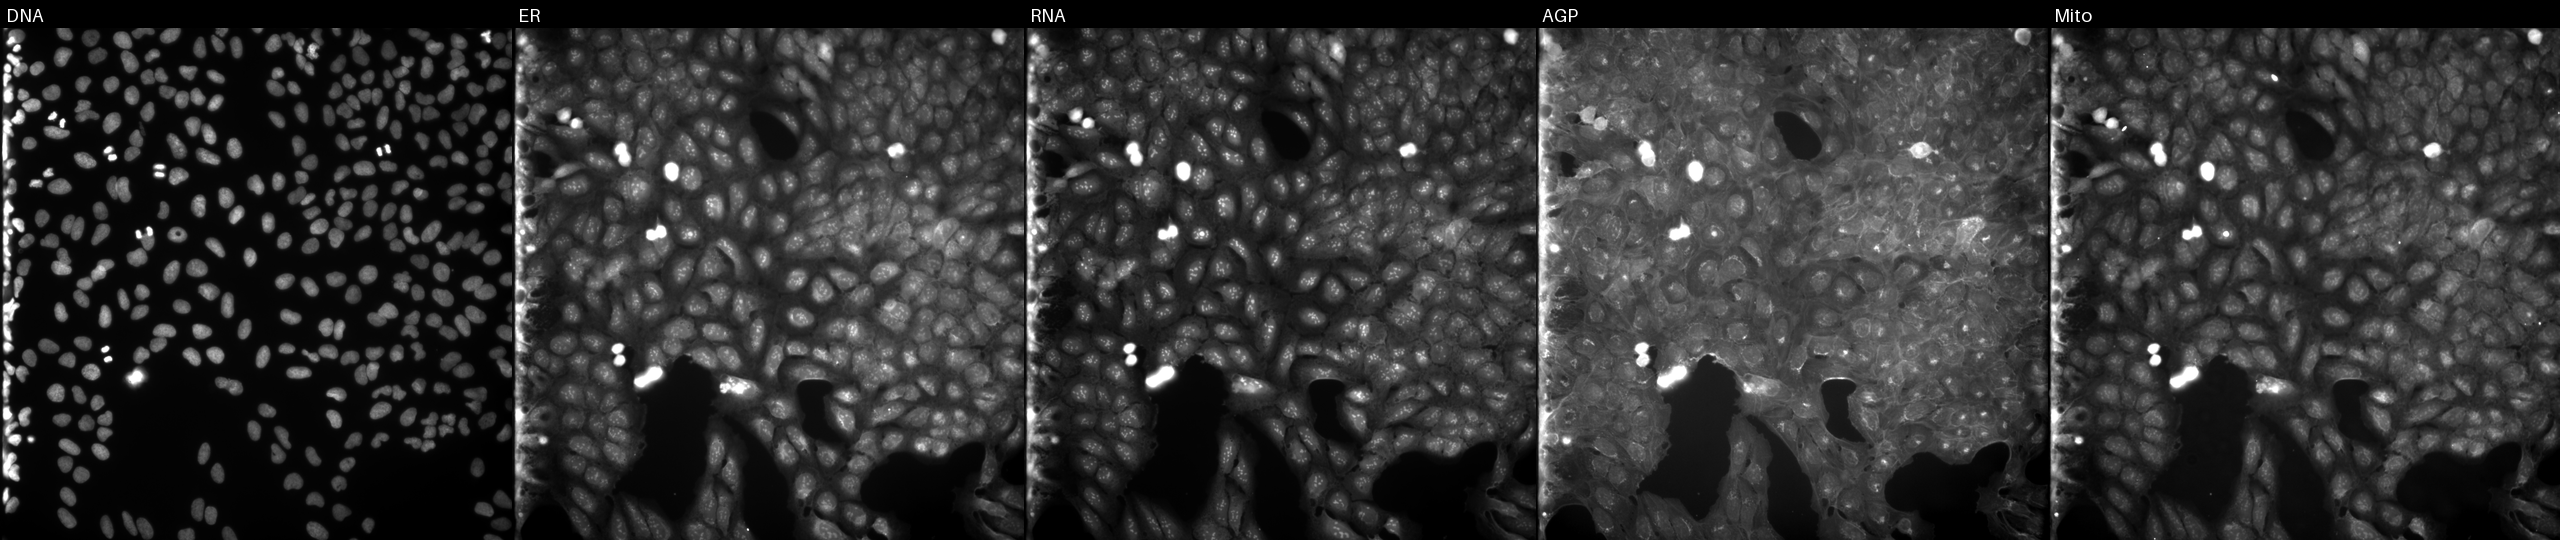
U2OS cells, Cell Painting assay, treated with a small-molecule compound (InChIKey FLIMLUJSIMFQMX-UHFFFAOYSA-N). From left to right: Hoechst 33342, concanavalin A, SYTO 14, phalloidin and WGA, MitoTracker. Each panel is percentile-stretched 16-bit fluorescence. Source 9, plate GR00003381, well B18.